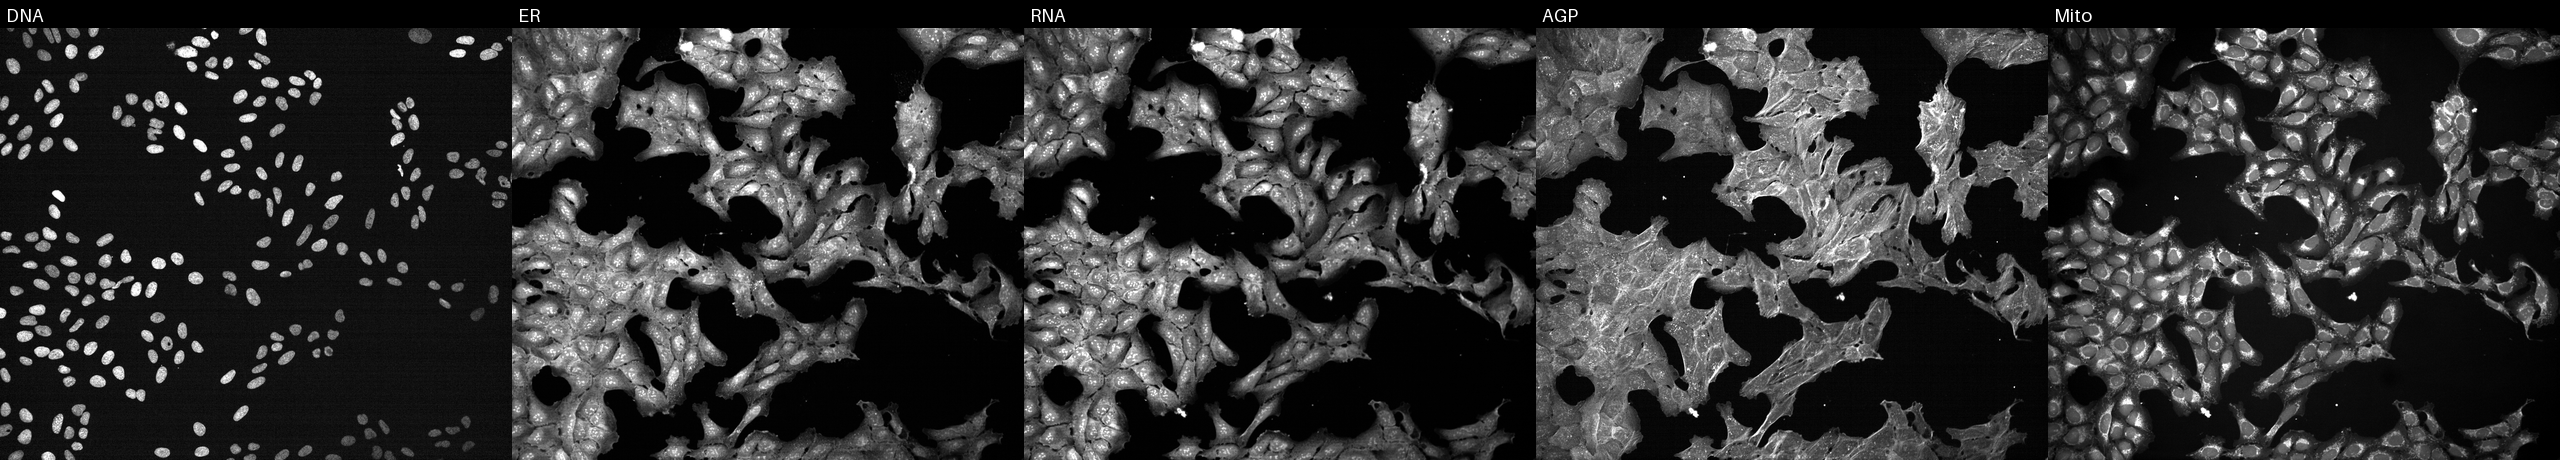
This image strip shows the five Cell Painting channels for a single field of U2OS cells treated with a small-molecule compound. From left to right: DNA, ER, RNA, AGP, and Mito. Source 7, plate CP3-SC1-25, well I19.